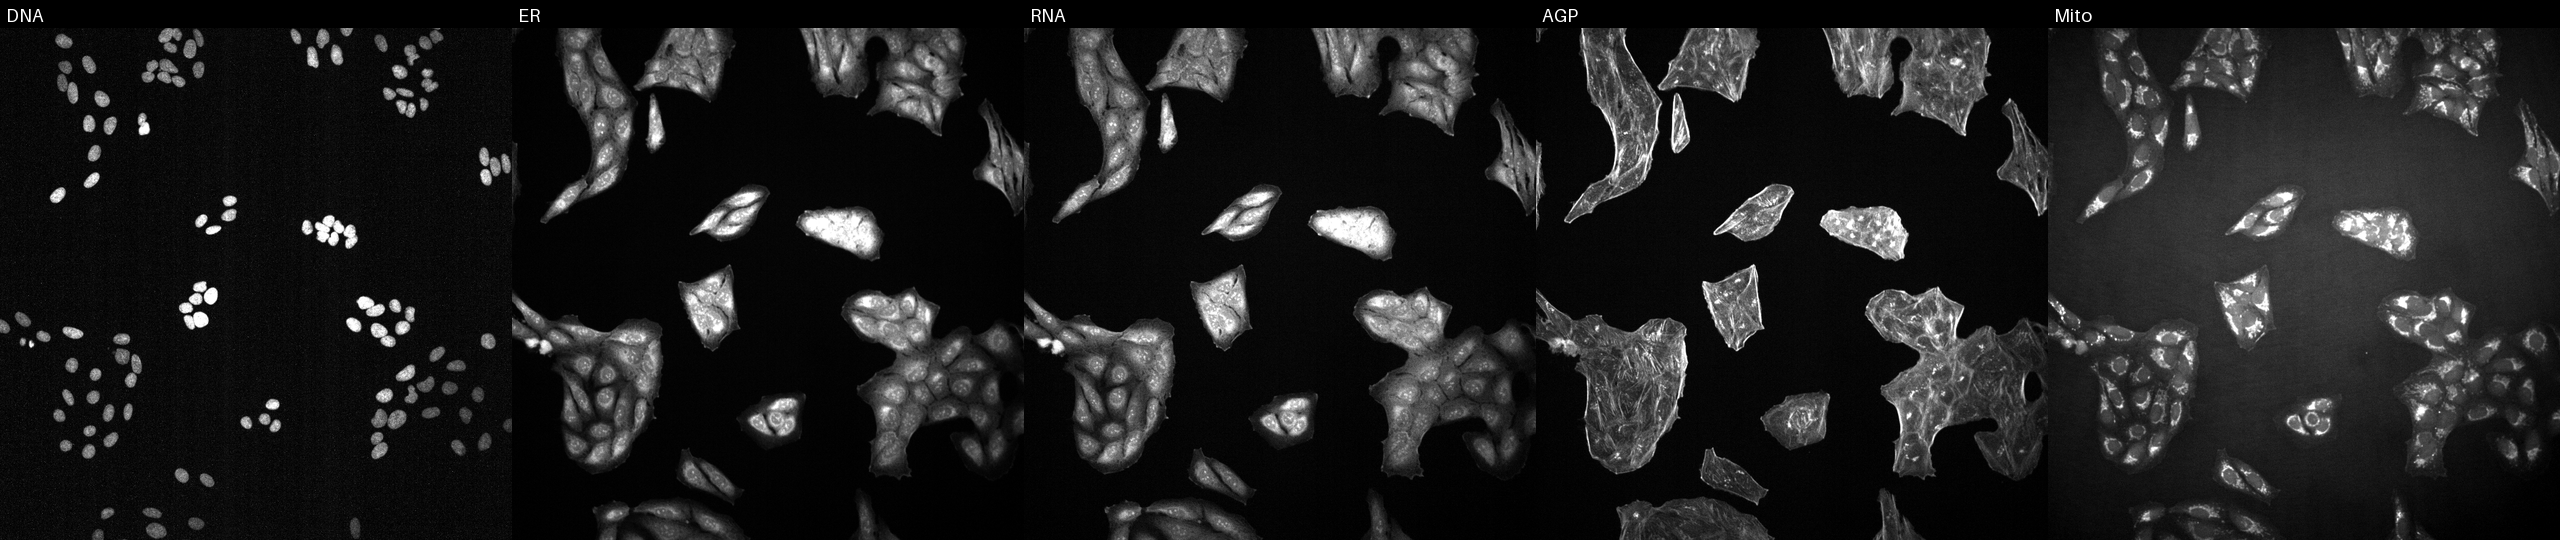
This image strip shows the five Cell Painting channels for a single field of U2OS cells treated with a small-molecule compound (InChIKey IYAYHZZWYNXHEQ-UHFFFAOYSA-N) (JUMP id JCP2022_038096). From left to right: DNA (nuclei); ER (endoplasmic reticulum); RNA (nucleoli and cytoplasmic RNA); AGP (actin cytoskeleton, Golgi, and plasma membrane); Mito (mitochondria).